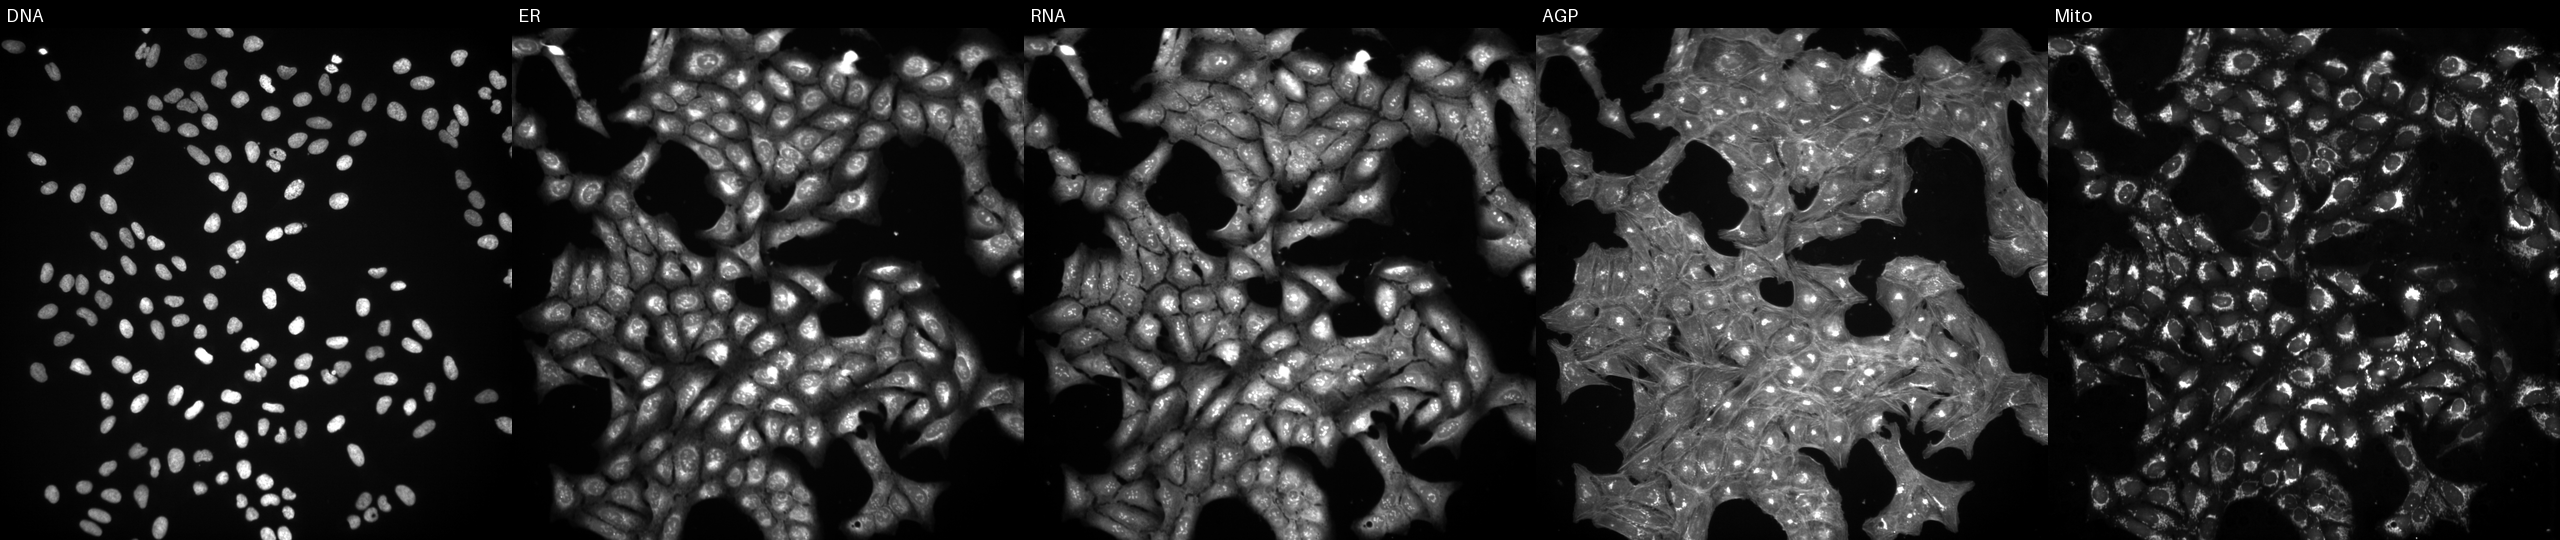
This image strip shows the five Cell Painting channels for a single field of U2OS cells perturbed with a small-molecule compound (InChIKey HGYZIEUIMGUKRR-UHFFFAOYSA-N). Channels (left→right): Hoechst 33342, concanavalin A, SYTO 14, phalloidin and WGA, MitoTracker.